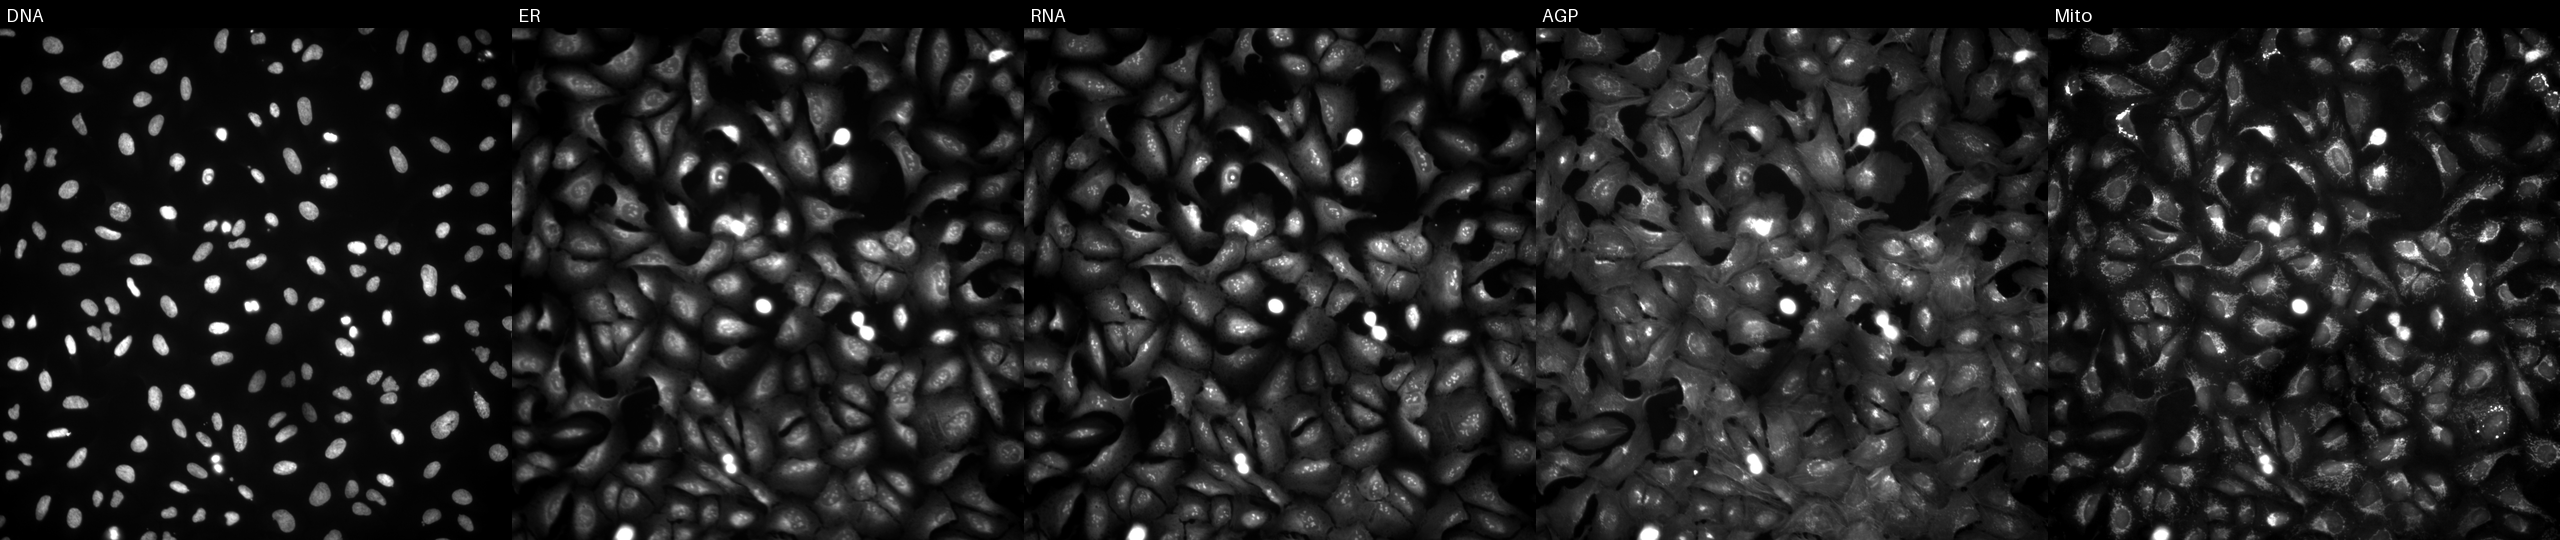
High-content fluorescence microscopy (Cell Painting). Cell line: U2OS. Perturbation: overexpressing TMEM208 via ORF transduction (JUMP id JCP2022_911092). From left to right: Hoechst 33342, concanavalin A, SYTO 14, phalloidin and WGA, MitoTracker.